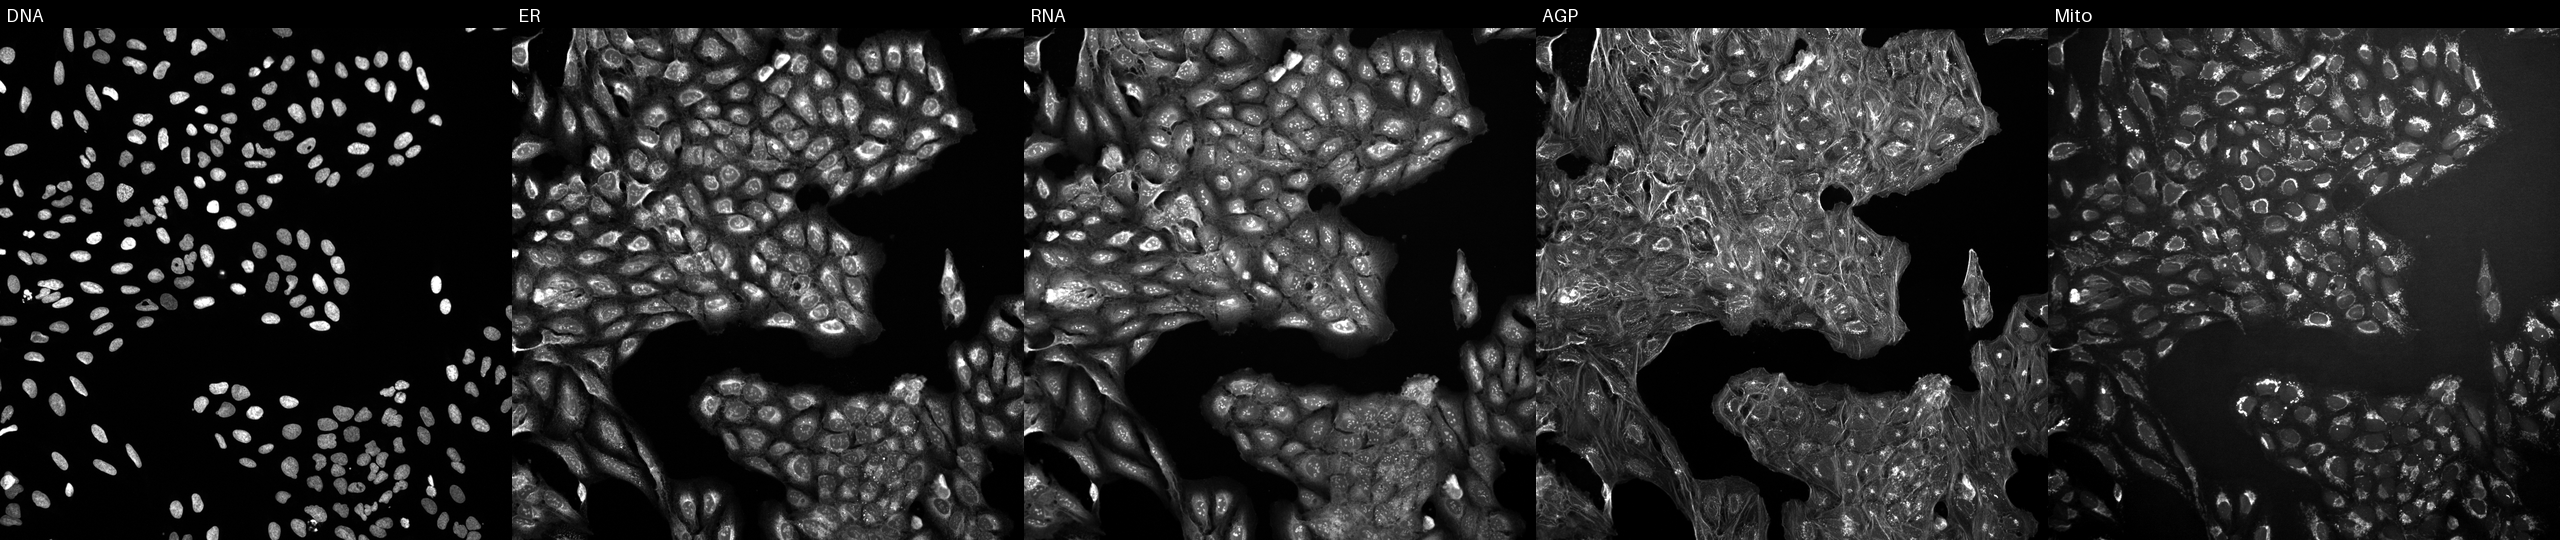
JUMP Cell Painting — COMPOUND plate. U2OS cells exposed to a small-molecule compound (InChIKey MQPDWEFQCMMEBN-UHFFFAOYSA-N) [SMILES: O=C(C1CCCO1)N1CCC(Cc2nncn2CC2CC2)CC1]. Panels show, left to right, Hoechst 33342, concanavalin A, SYTO 14, phalloidin and WGA, MitoTracker.